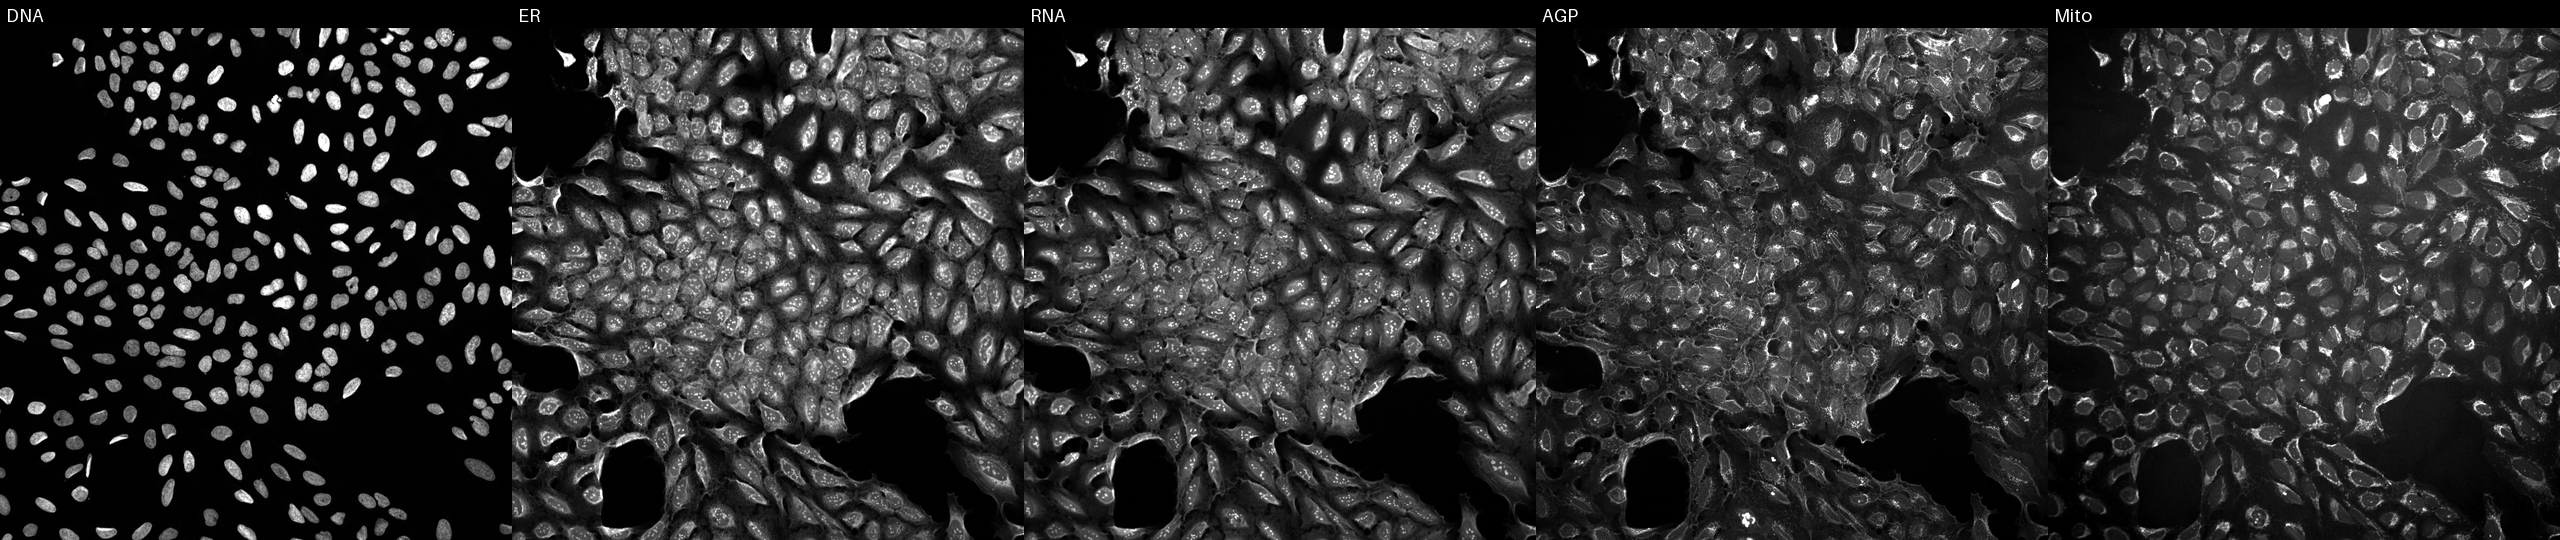
High-content fluorescence microscopy (Cell Painting). Cell line: U2OS. Perturbation: exposed to a small-molecule compound (InChIKey WJBLNOPPDWQMCH-UHFFFAOYSA-N) (JUMP id JCP2022_099089). Channels (left→right): DNA, ER, RNA, AGP, and Mito.